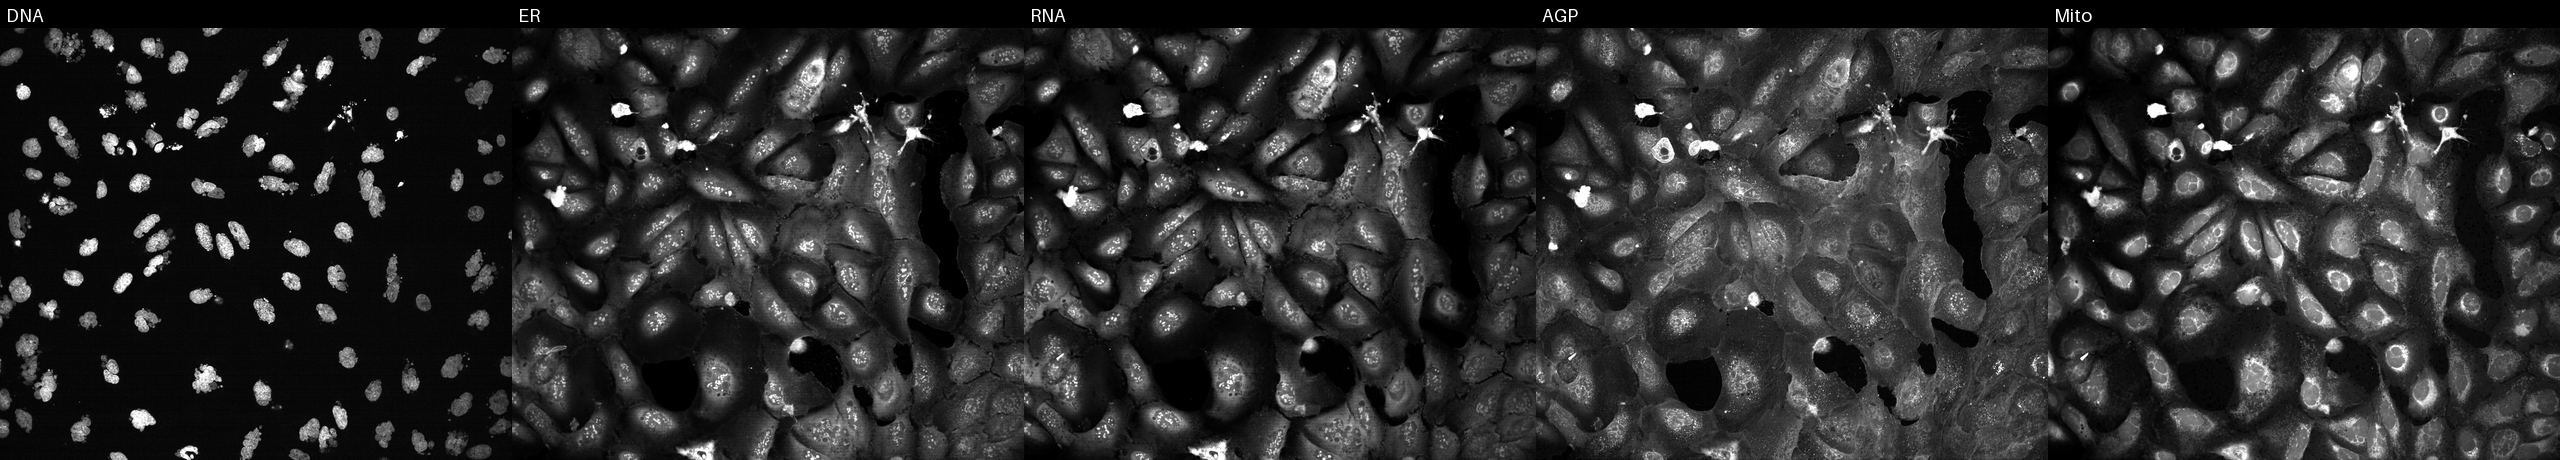
U2OS cells, Cell Painting assay, treated with AMG900 (positive-control compound) (JUMP id JCP2022_037716). The five panels, left to right, show DNA, ER, RNA, AGP, and Mito. Each panel is percentile-stretched 16-bit fluorescence.